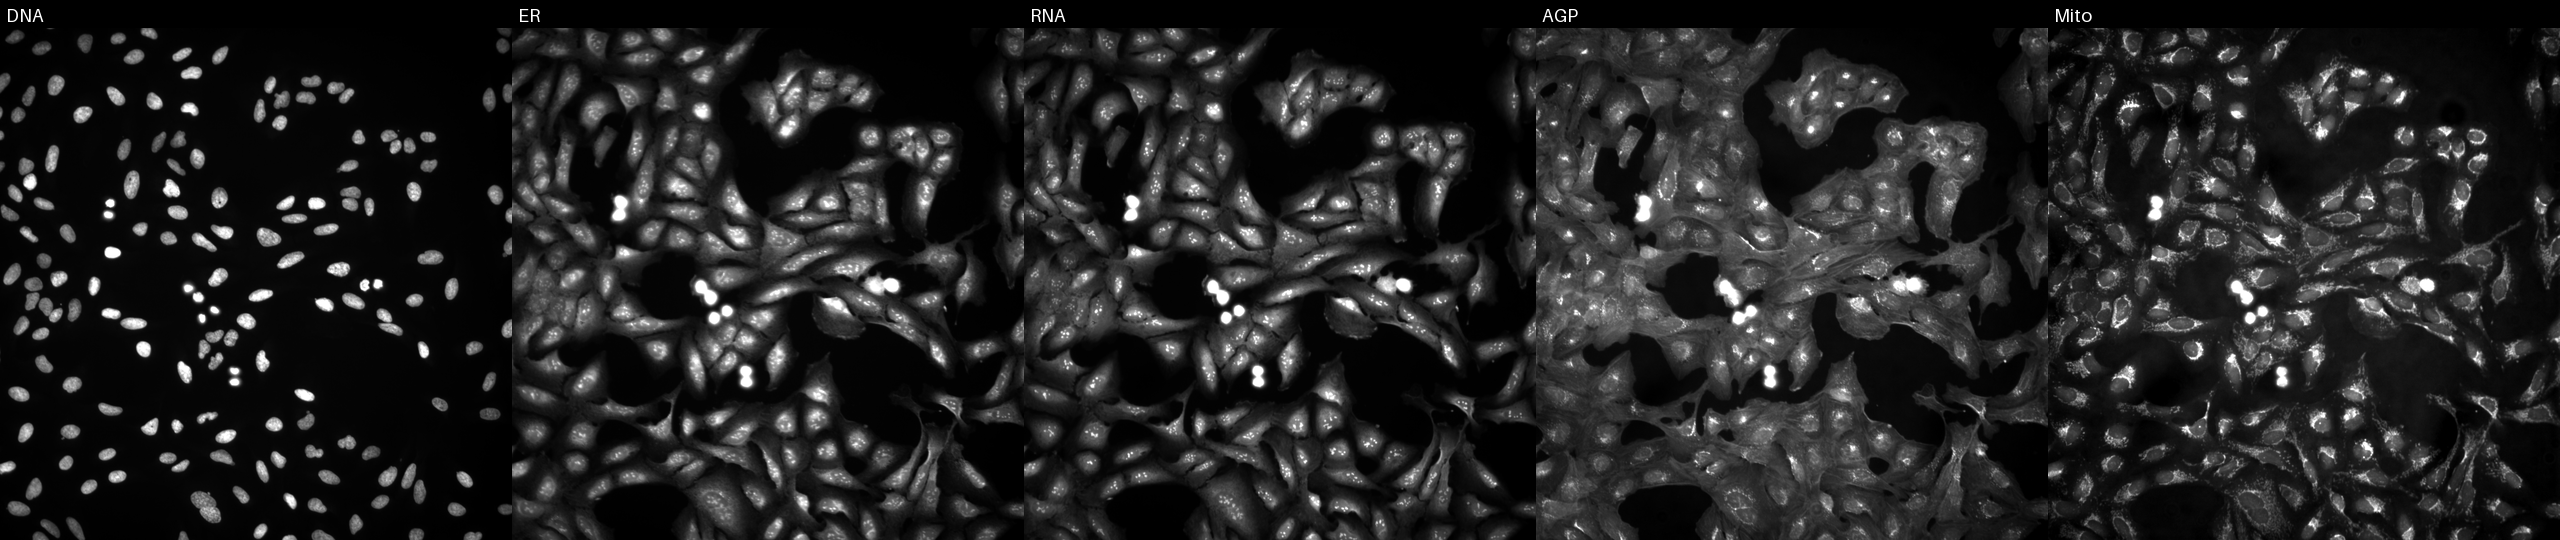
This image strip shows the five Cell Painting channels for a single field of U2OS cells in an empty control well (no perturbation). The five panels, left to right, show DNA (nuclei); ER (endoplasmic reticulum); RNA (nucleoli and cytoplasmic RNA); AGP (actin cytoskeleton, Golgi, and plasma membrane); Mito (mitochondria).